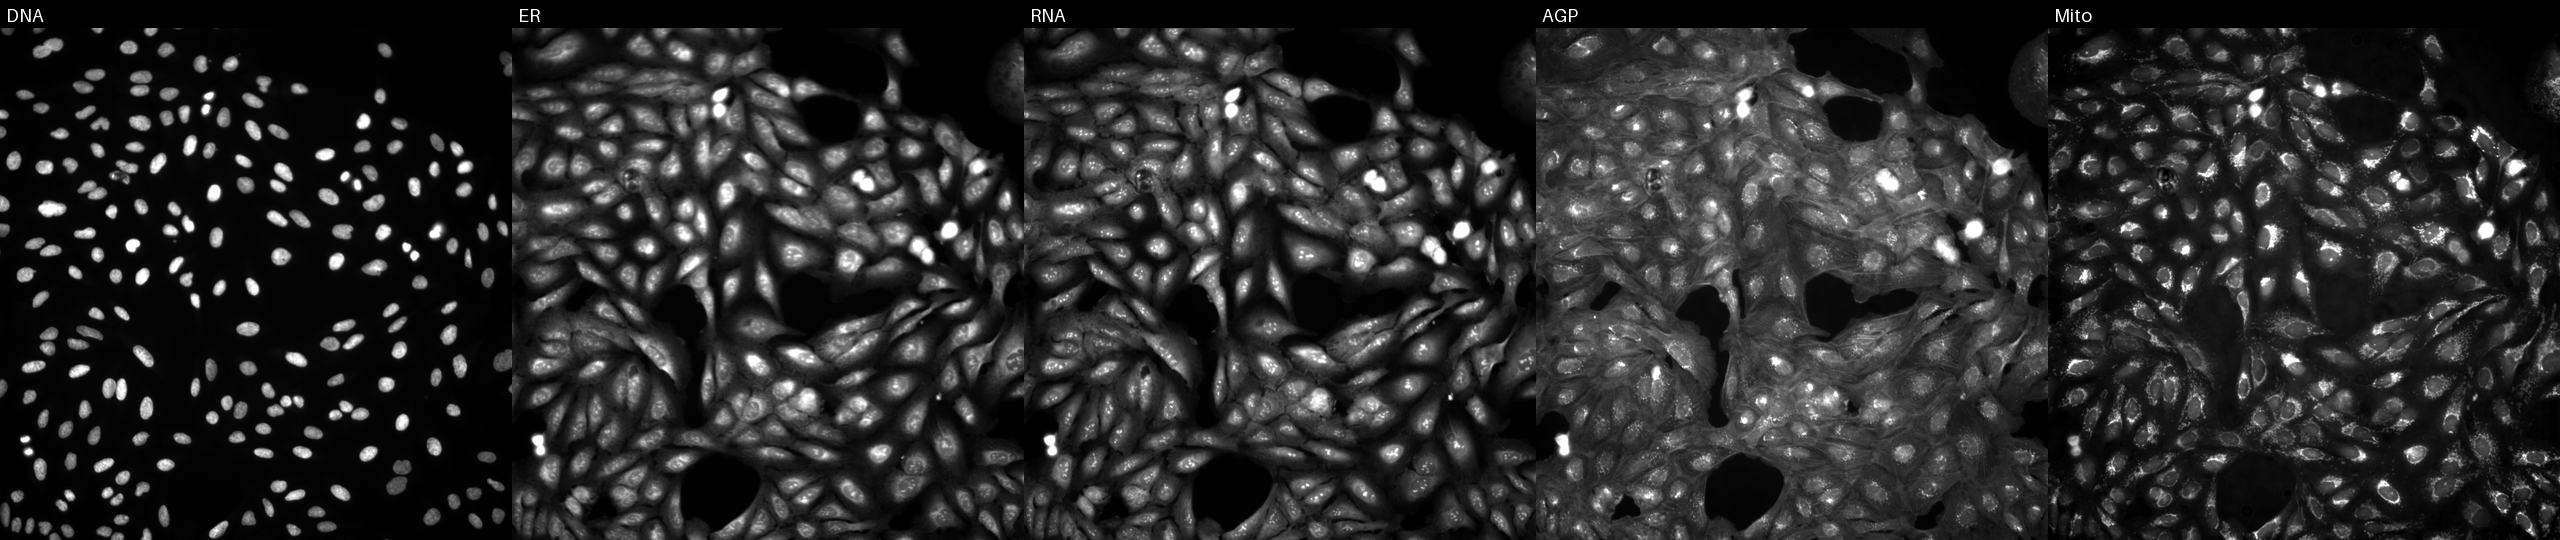
JUMP Cell Painting — ORF plate. U2OS cells in an empty control well (no perturbation) (JUMP id JCP2022_999999). Panels show, left to right, DNA (nuclei); ER (endoplasmic reticulum); RNA (nucleoli and cytoplasmic RNA); AGP (actin cytoskeleton, Golgi, and plasma membrane); Mito (mitochondria).